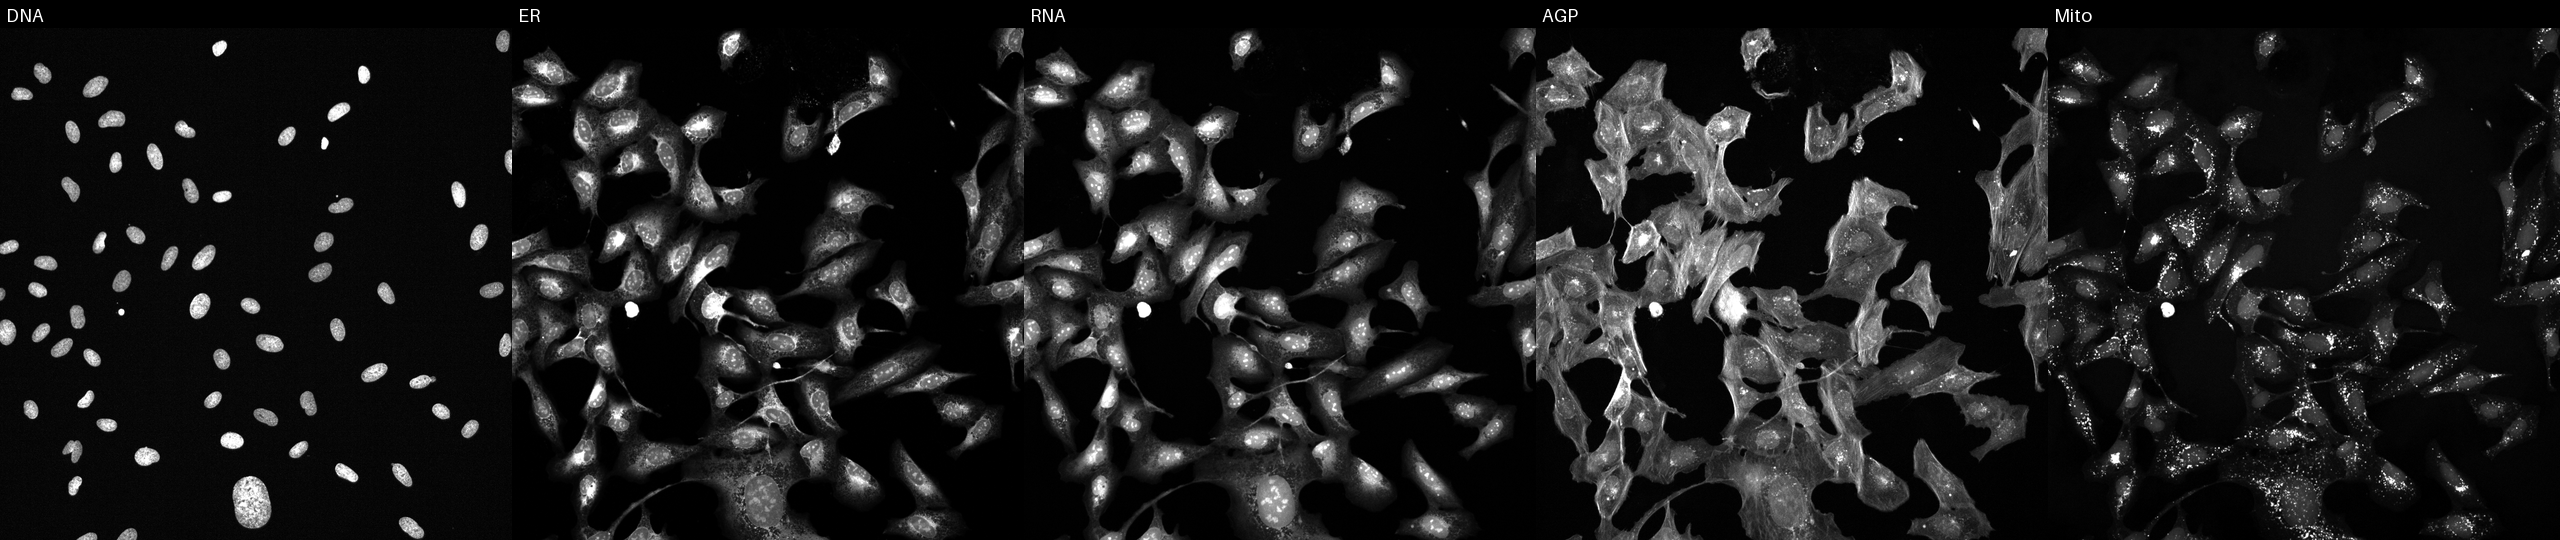
JUMP Cell Painting — TARGET2 plate. U2OS cells treated with a small-molecule compound. Channels (left→right): DNA (nuclei); ER (endoplasmic reticulum); RNA (nucleoli and cytoplasmic RNA); AGP (actin cytoskeleton, Golgi, and plasma membrane); Mito (mitochondria).